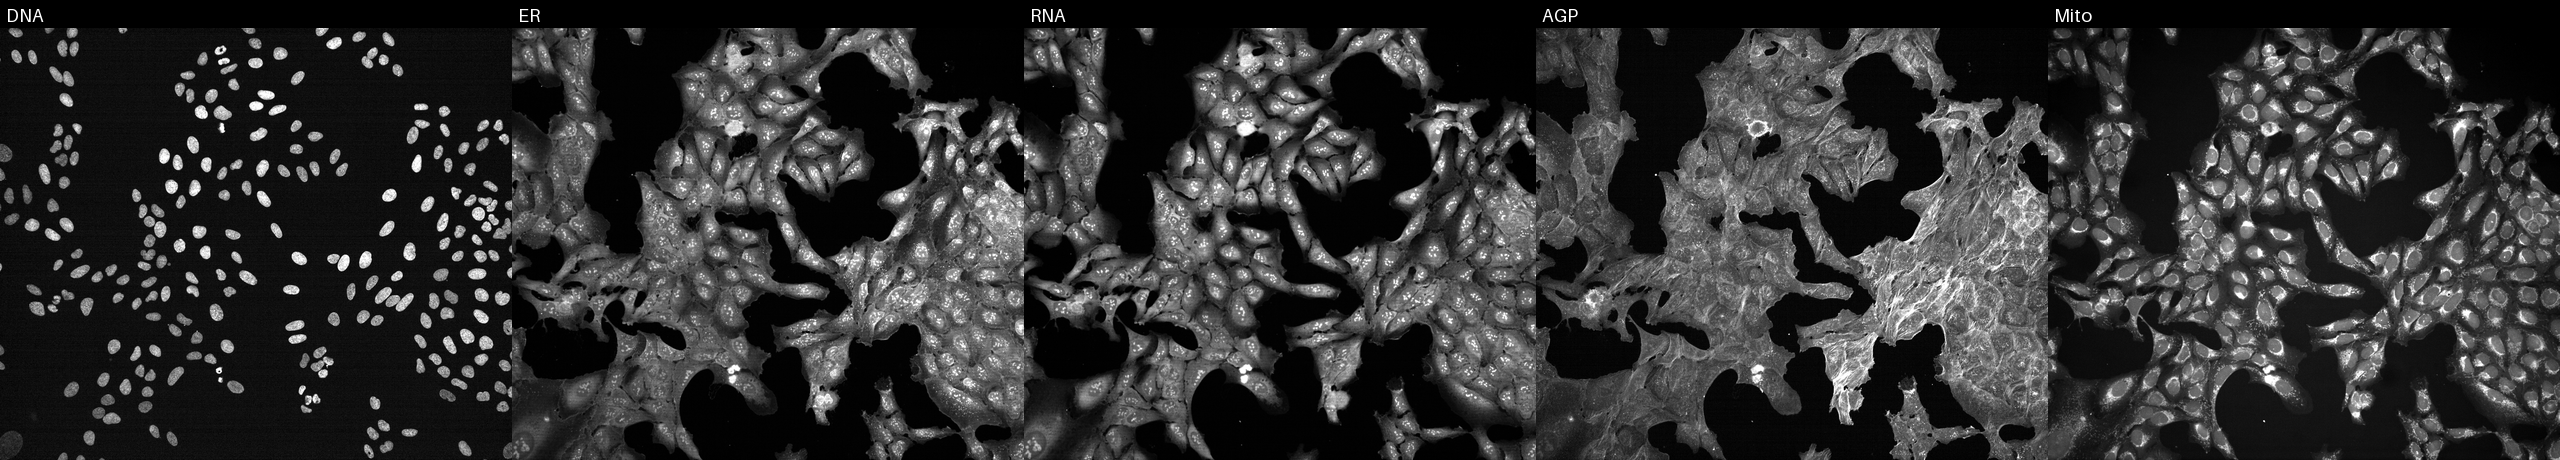
JUMP Cell Painting — TARGET2 plate. U2OS cells exposed to a small-molecule compound (JUMP id JCP2022_085892). From left to right: DNA (nuclei); ER (endoplasmic reticulum); RNA (nucleoli and cytoplasmic RNA); AGP (actin cytoskeleton, Golgi, and plasma membrane); Mito (mitochondria).